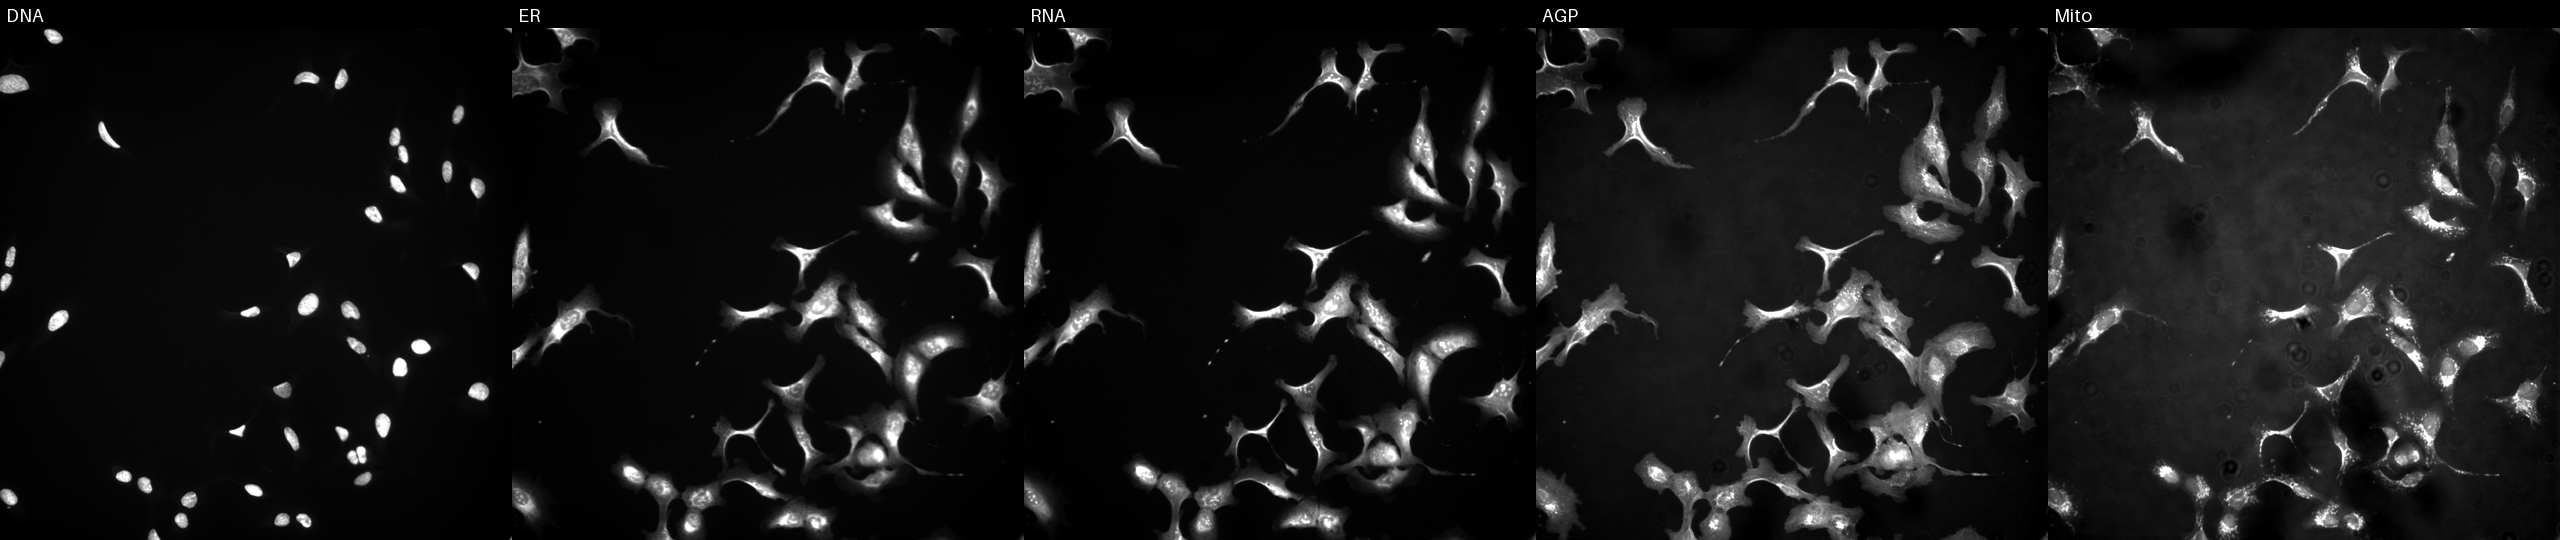
This image strip shows the five Cell Painting channels for a single field of U2OS cells expressing HcRed (ORF negative control) (JUMP id JCP2022_915129). Channels (left→right): Hoechst 33342, concanavalin A, SYTO 14, phalloidin and WGA, MitoTracker.